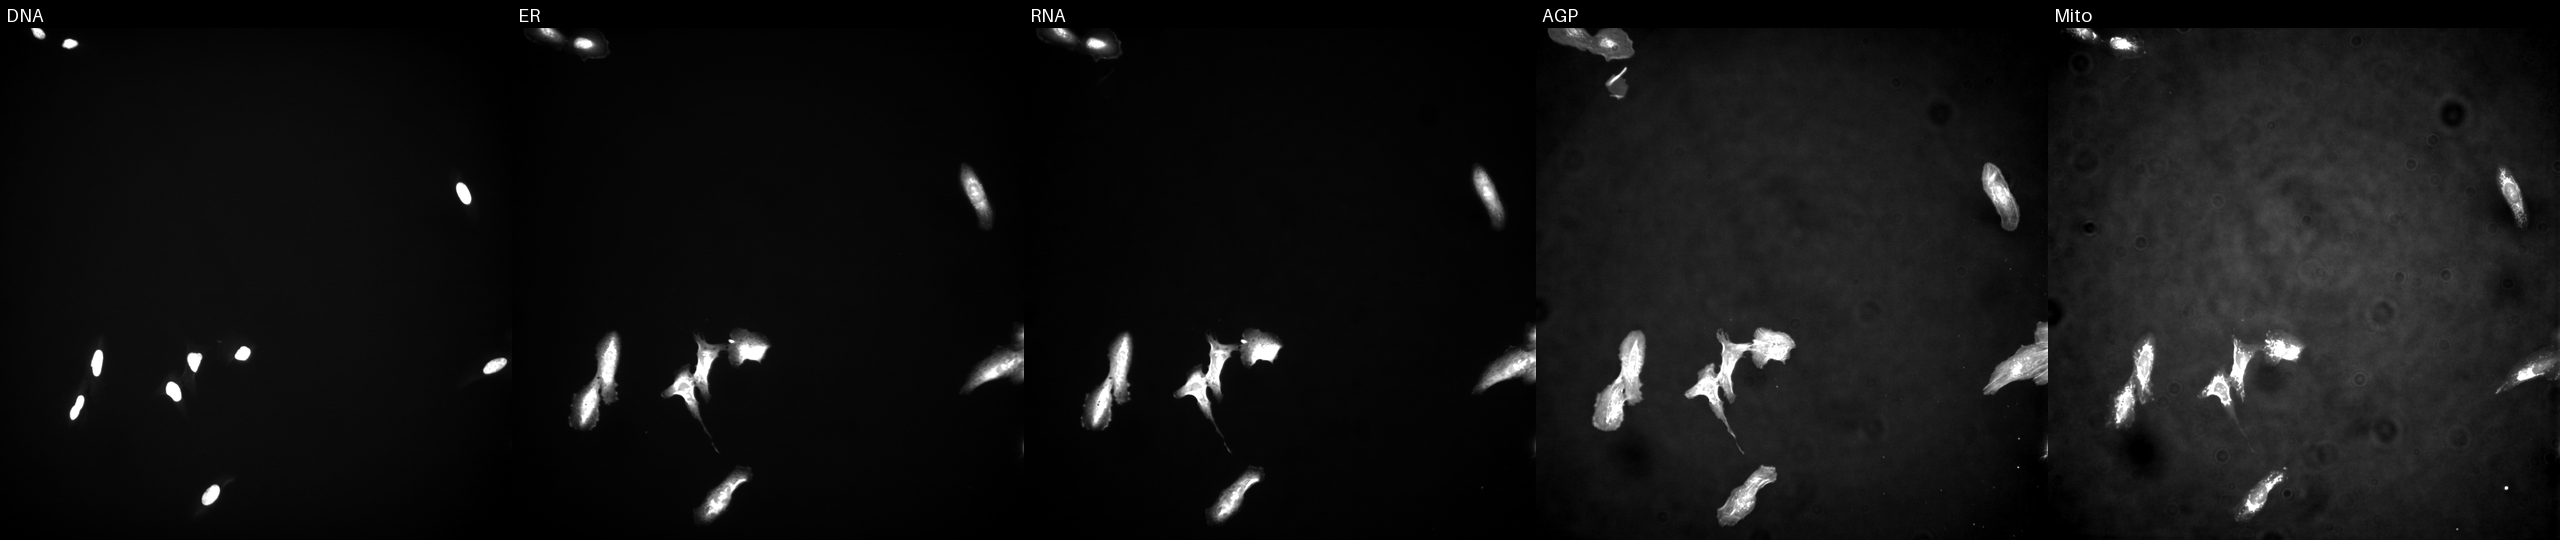
High-content fluorescence microscopy (Cell Painting). Cell line: U2OS. Perturbation: with IGKV1-5 overexpressed (ORF) (JUMP id JCP2022_911065). The five panels, left to right, show DNA, ER, RNA, AGP, and Mito. Source 4, plate BR00124784, well K15.